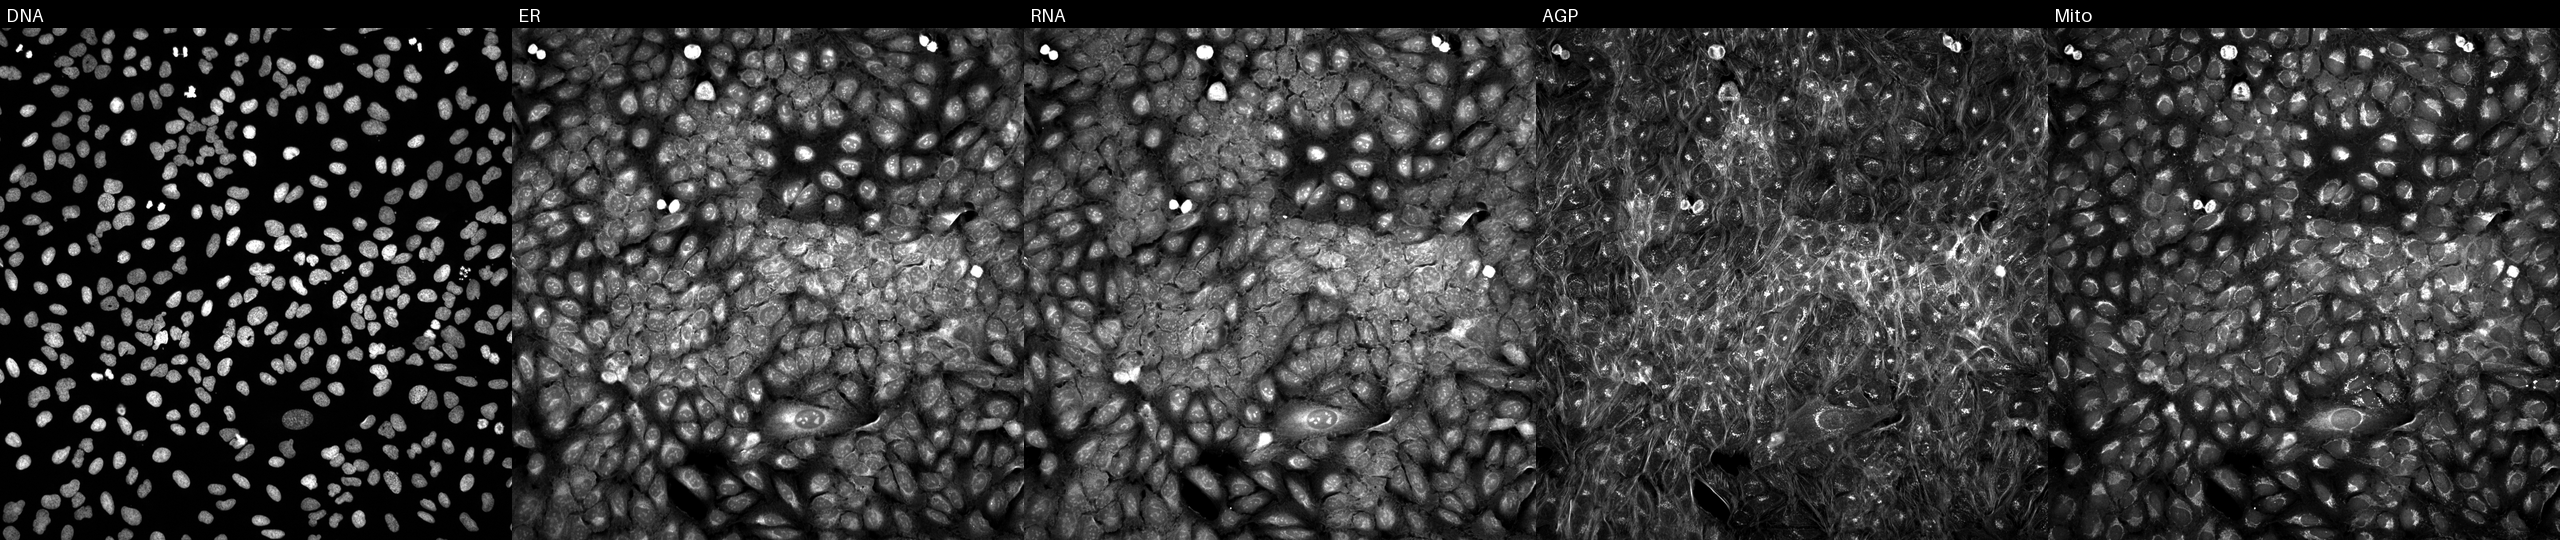
Five-channel Cell Painting image of U2OS cells exposed to a small-molecule compound (InChIKey WDENQIQQYWYTPO-UHFFFAOYSA-N) (JUMP id JCP2022_097998). Panels show, left to right, Hoechst 33342, concanavalin A, SYTO 14, phalloidin and WGA, MitoTracker. Source 5, plate ACPJUM032, well P07.